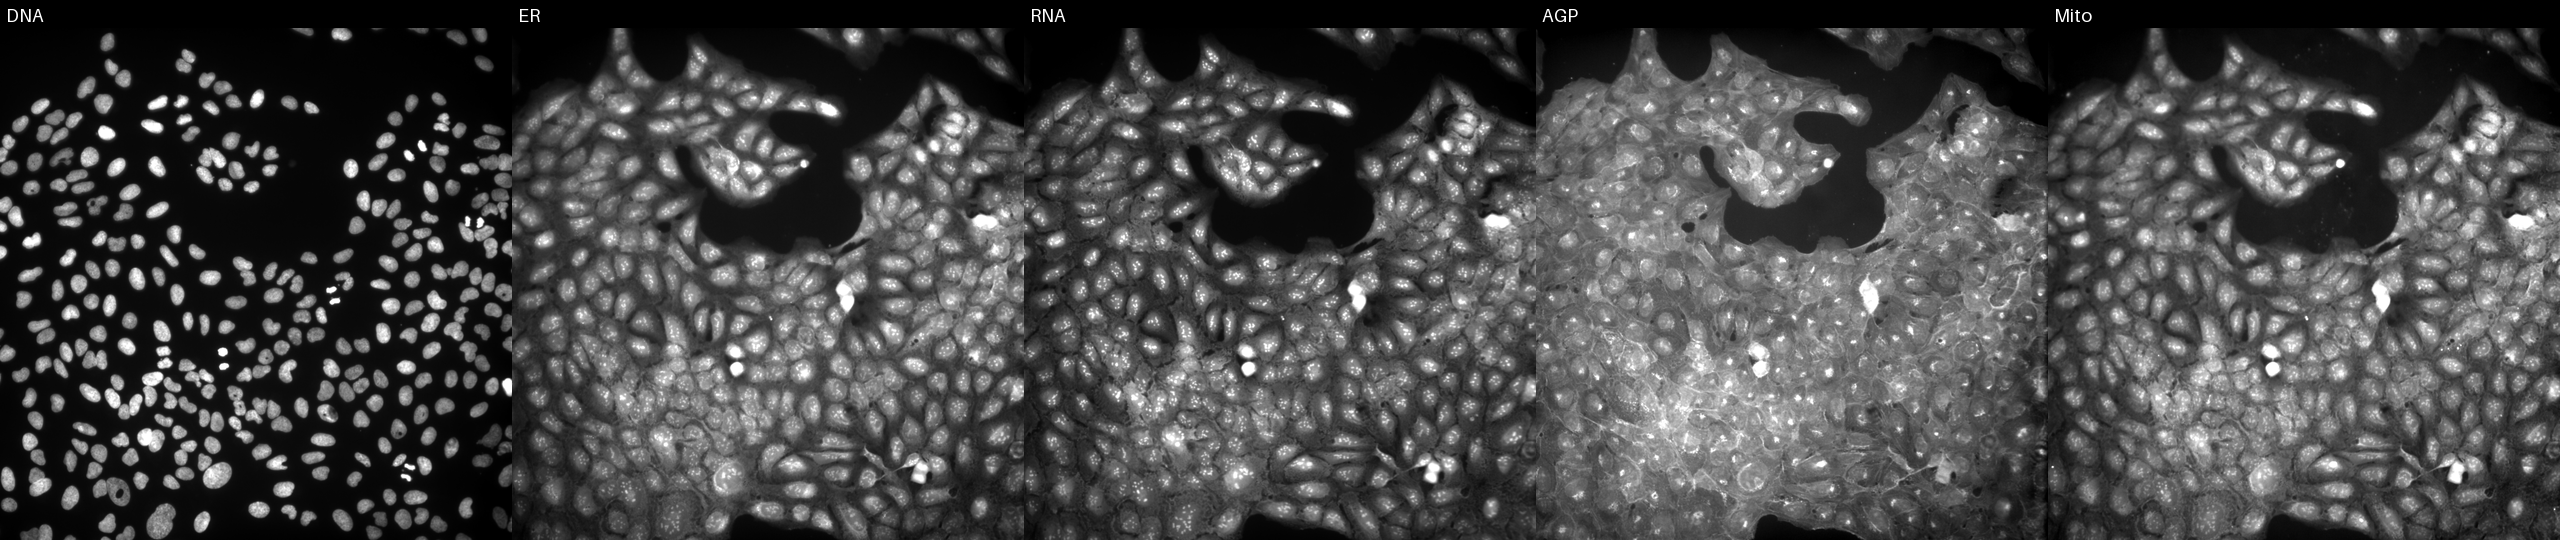
High-content fluorescence microscopy (Cell Painting). Cell line: U2OS. Perturbation: treated with a small-molecule compound (InChIKey PDHOEZXEVJTFJL-UHFFFAOYSA-N). From left to right: Hoechst 33342, concanavalin A, SYTO 14, phalloidin and WGA, MitoTracker. Source 9, plate GR00003381, well AF27.